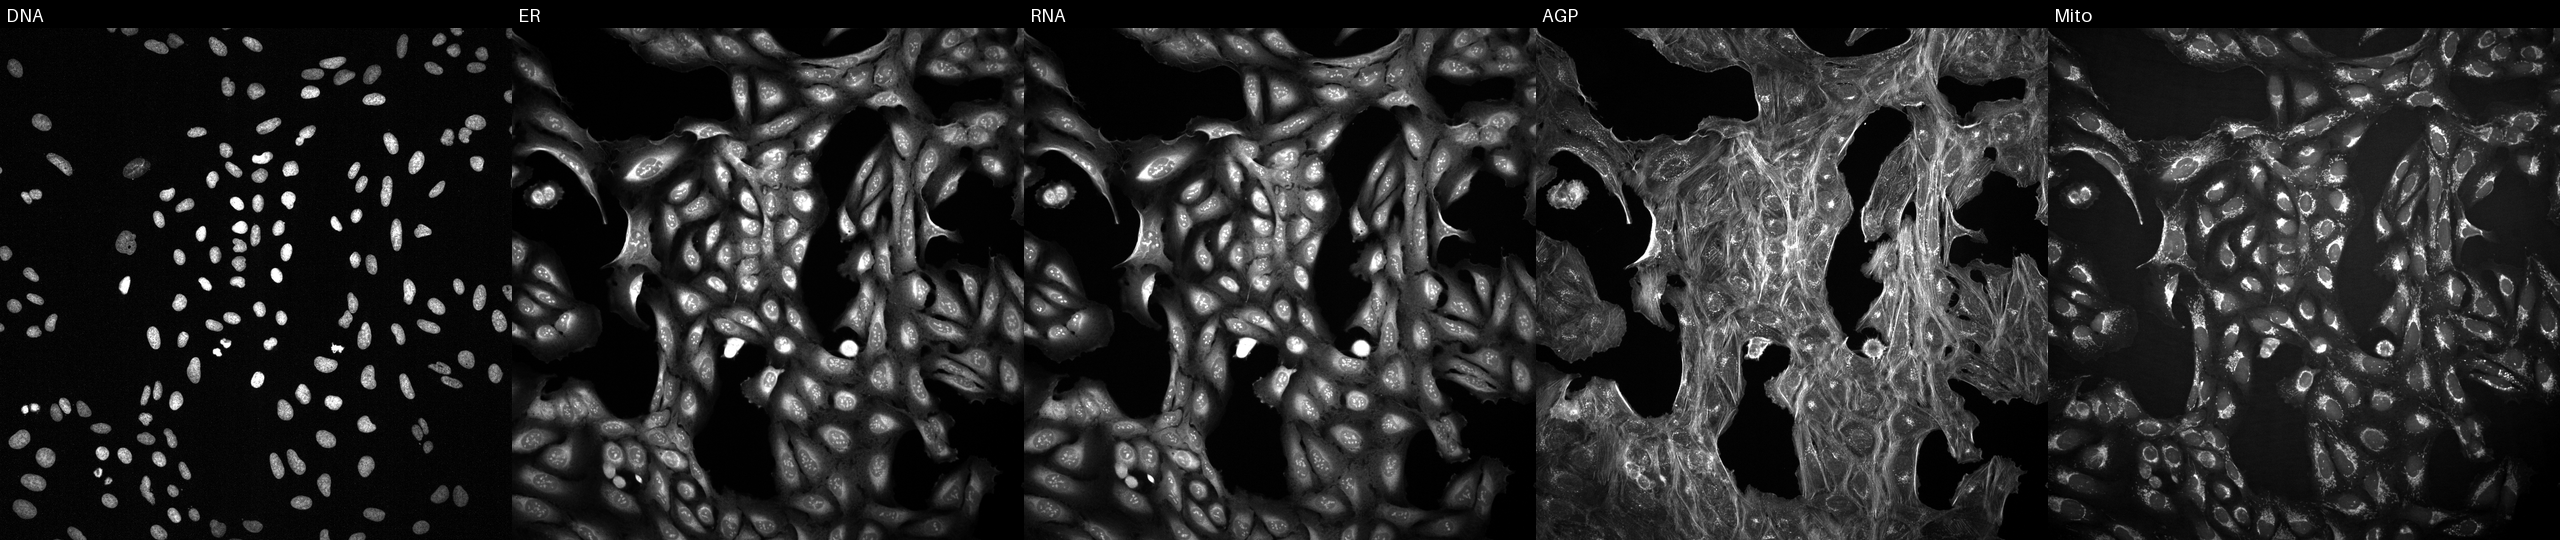
JUMP Cell Painting — TARGET2 plate. U2OS cells exposed to a small-molecule compound. Panels show, left to right, DNA (nuclei); ER (endoplasmic reticulum); RNA (nucleoli and cytoplasmic RNA); AGP (actin cytoskeleton, Golgi, and plasma membrane); Mito (mitochondria).